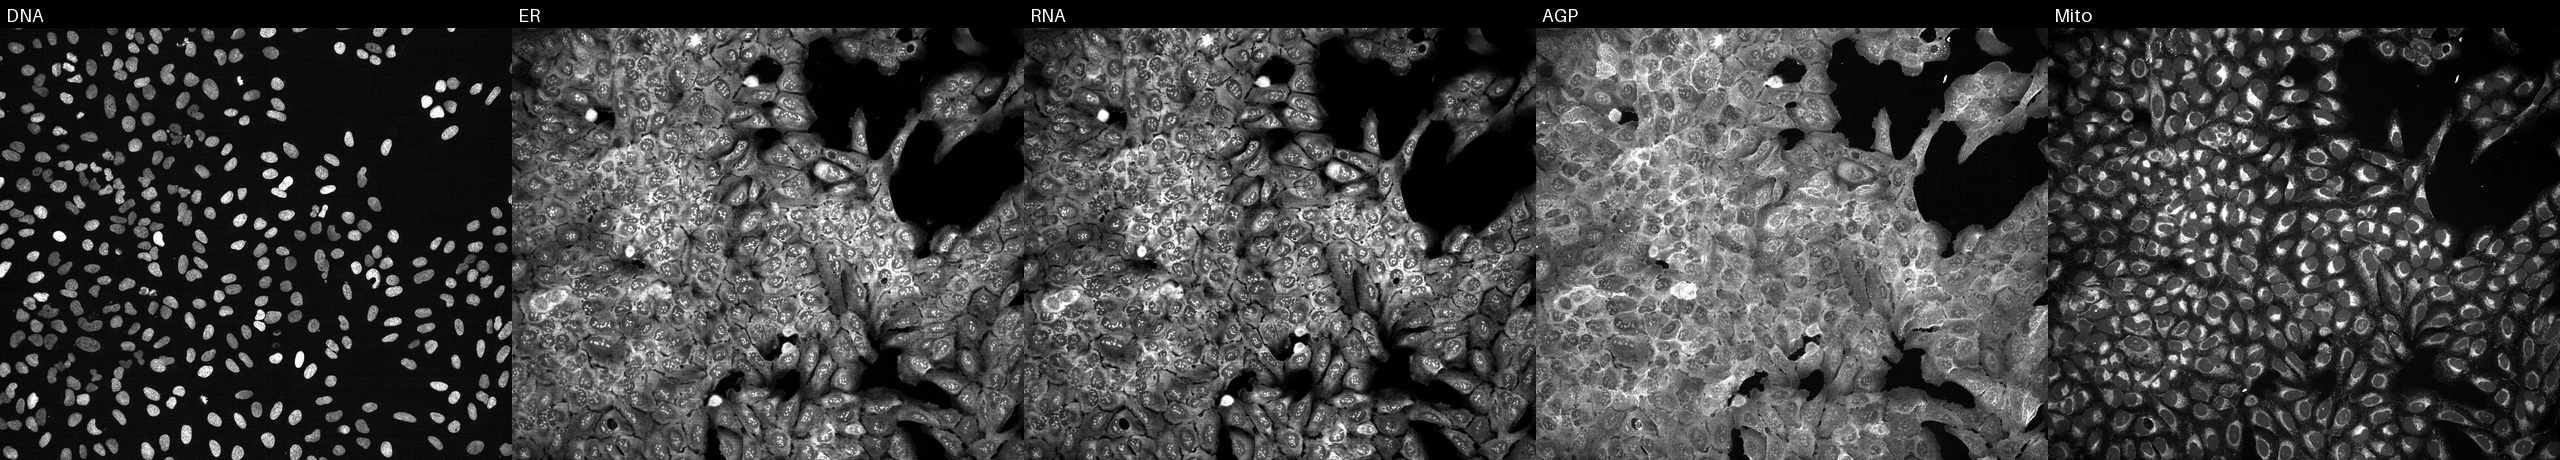
JUMP Cell Painting — CRISPR plate. U2OS cells CRISPR-edited to disrupt ST6GALNAC4 (JUMP id JCP2022_806808). From left to right: Hoechst 33342, concanavalin A, SYTO 14, phalloidin and WGA, MitoTracker.